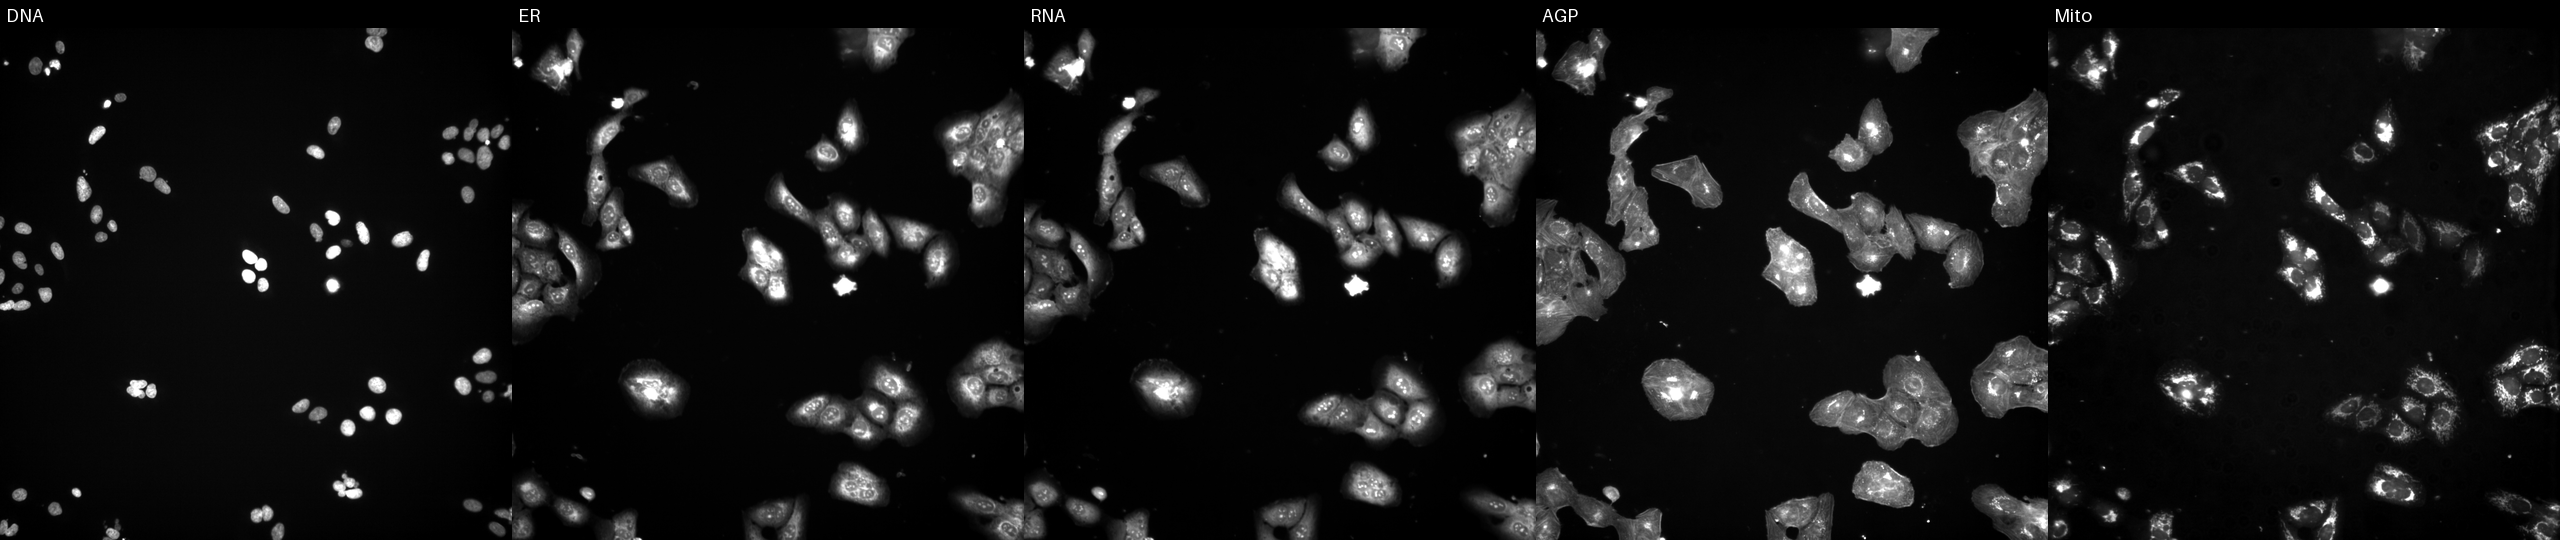
From left to right: Hoechst 33342, concanavalin A, SYTO 14, phalloidin and WGA, MitoTracker. U2OS osteosarcoma cells treated with a small-molecule compound (InChIKey FKFAALVXZXNOBT-UHFFFAOYSA-N) [SMILES: COc1cccc(C2CC(=O)Nc3cc(C)c(C)cc32)c1] (JUMP id JCP2022_021175). Cell Painting assay, JUMP-CP dataset.